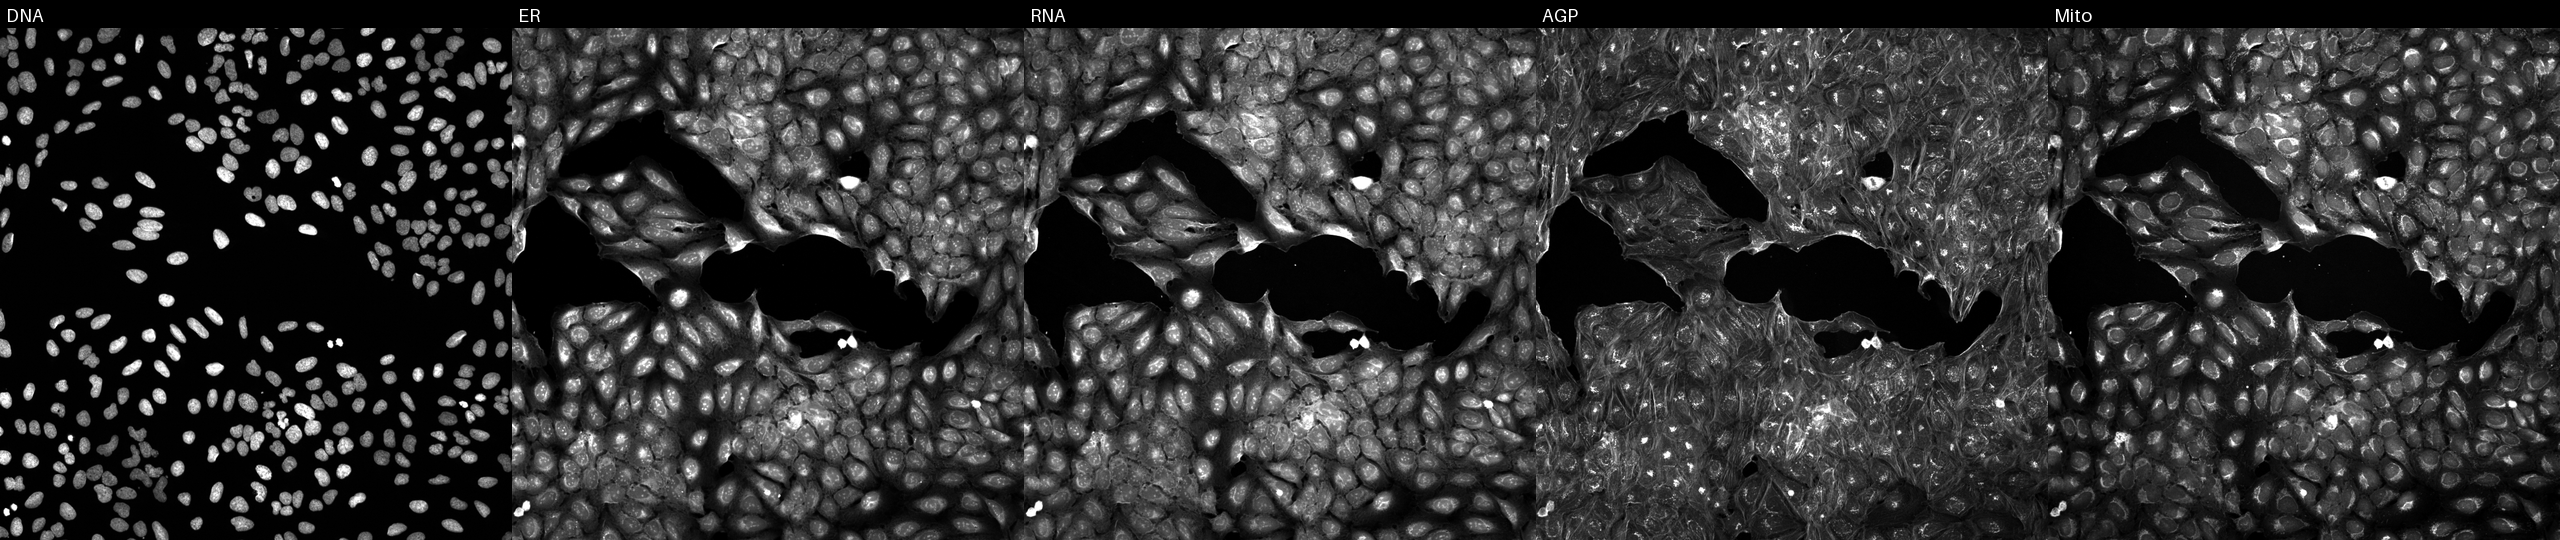
High-content fluorescence microscopy (Cell Painting). Cell line: U2OS. Perturbation: perturbed with a small-molecule compound (JUMP id JCP2022_054322). Panels show, left to right, Hoechst 33342, concanavalin A, SYTO 14, phalloidin and WGA, MitoTracker.